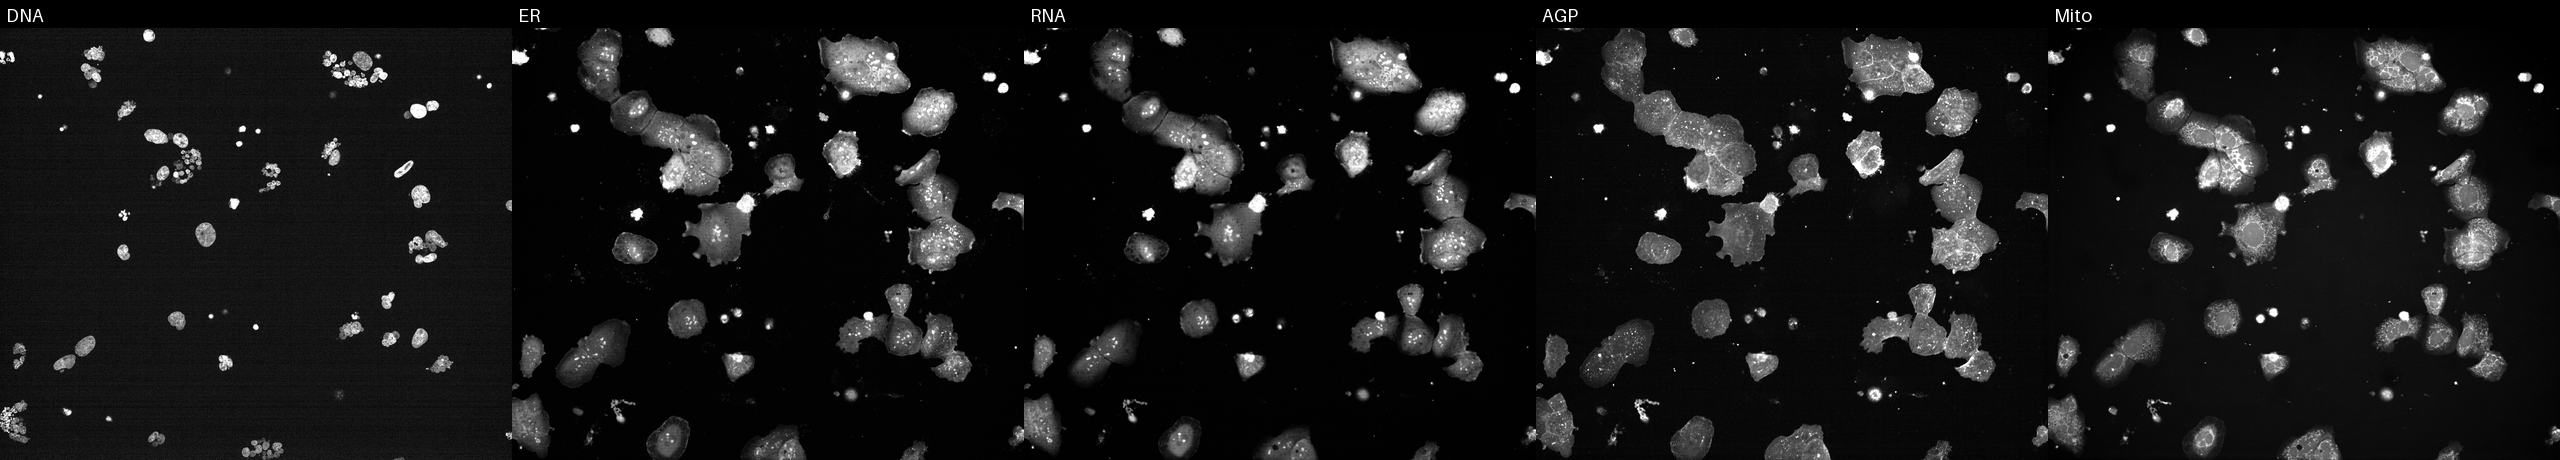
High-content fluorescence microscopy (Cell Painting). Cell line: U2OS. Perturbation: perturbed with a small-molecule compound [SMILES: CCCOc1ccc2[nH]c(=NC(=O)OC)[nH]c2c1]. Channels (left→right): DNA (nuclei); ER (endoplasmic reticulum); RNA (nucleoli and cytoplasmic RNA); AGP (actin cytoskeleton, Golgi, and plasma membrane); Mito (mitochondria). Source 7, plate CP2-SC1-25, well F11.